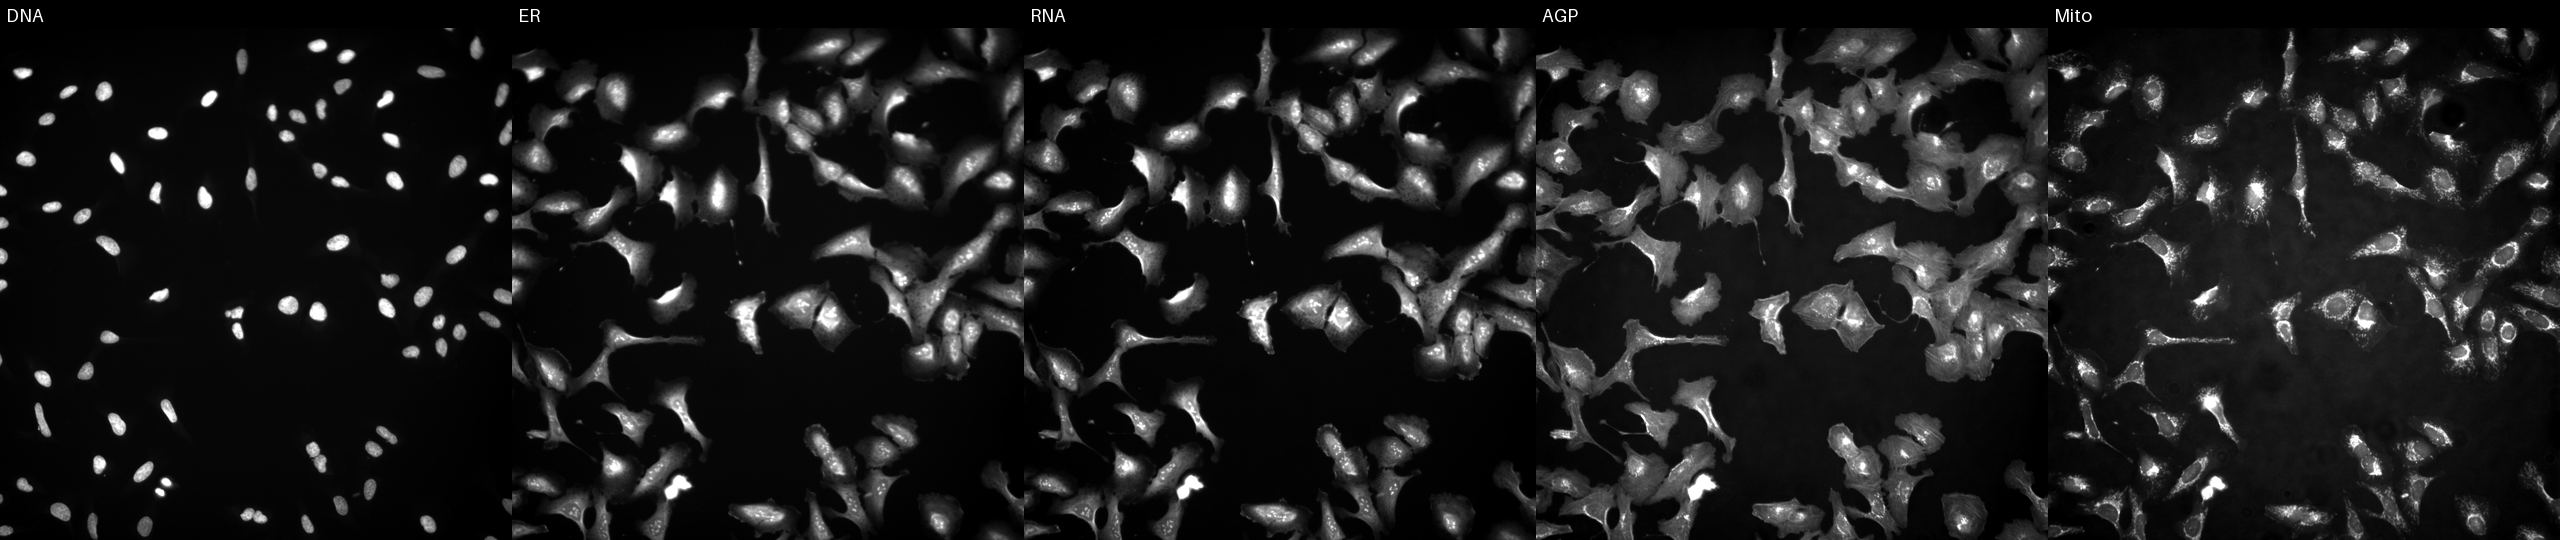
This image strip shows the five Cell Painting channels for a single field of U2OS cells overexpressing ETV1 via ORF transduction. From left to right: Hoechst 33342, concanavalin A, SYTO 14, phalloidin and WGA, MitoTracker.